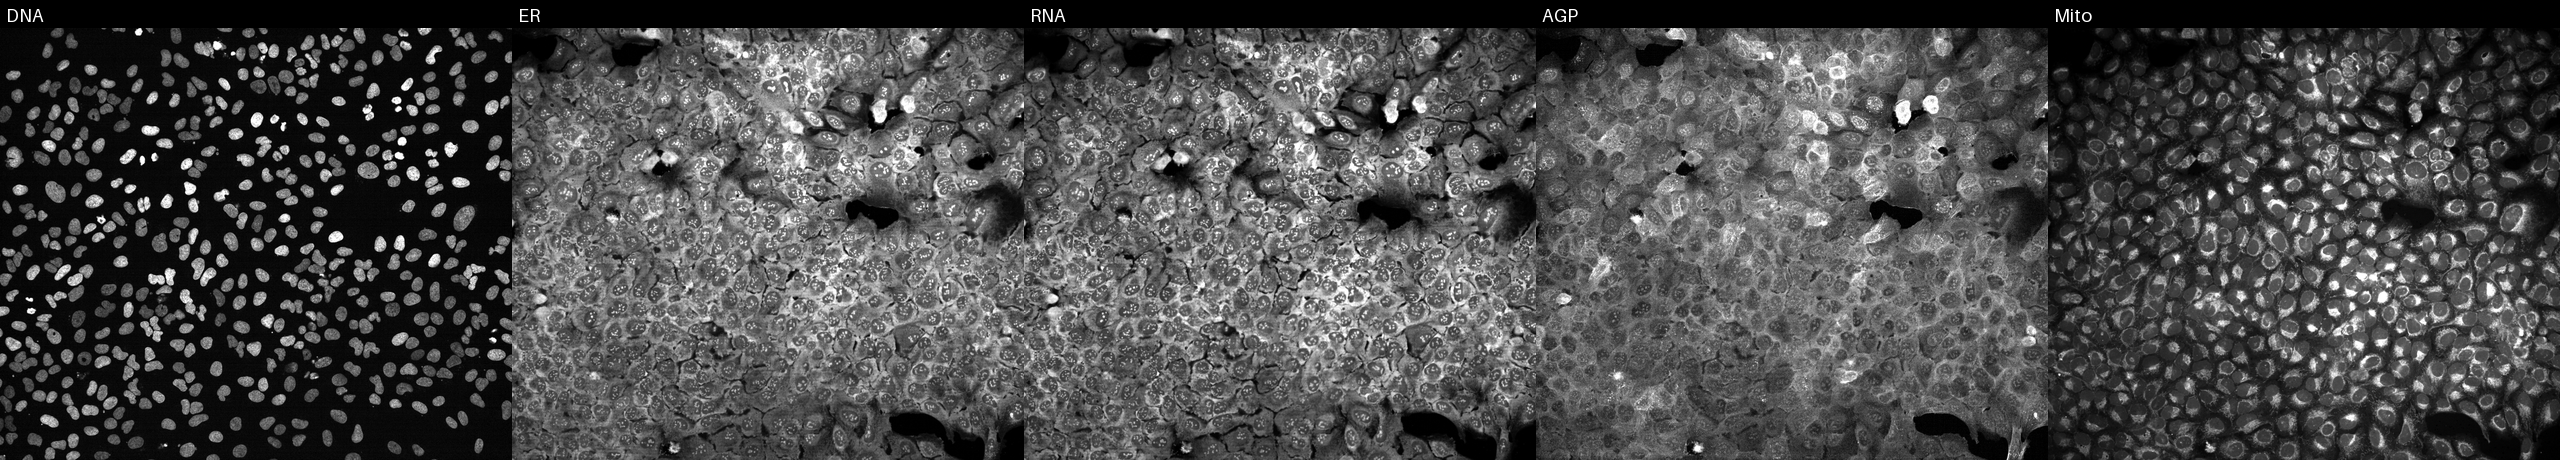
JUMP Cell Painting — CRISPR plate. U2OS cells following CRISPR knockout of GPX1. Panels show, left to right, DNA (nuclei); ER (endoplasmic reticulum); RNA (nucleoli and cytoplasmic RNA); AGP (actin cytoskeleton, Golgi, and plasma membrane); Mito (mitochondria).